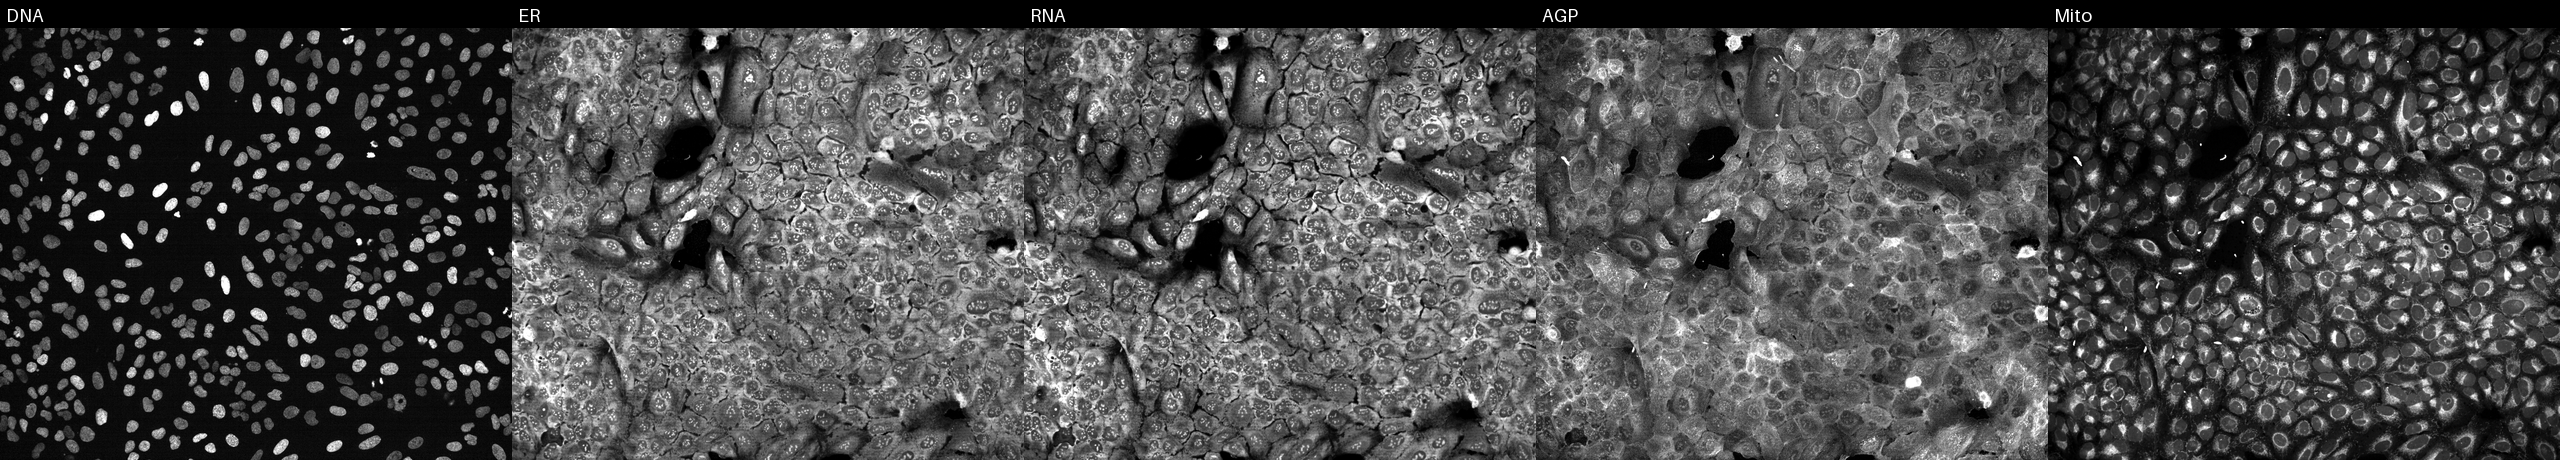
This image strip shows the five Cell Painting channels for a single field of U2OS cells CRISPR-edited to disrupt SLFN13. The five panels, left to right, show Hoechst 33342, concanavalin A, SYTO 14, phalloidin and WGA, MitoTracker. Source 13, plate CP-CC9-R2-01, well I13.